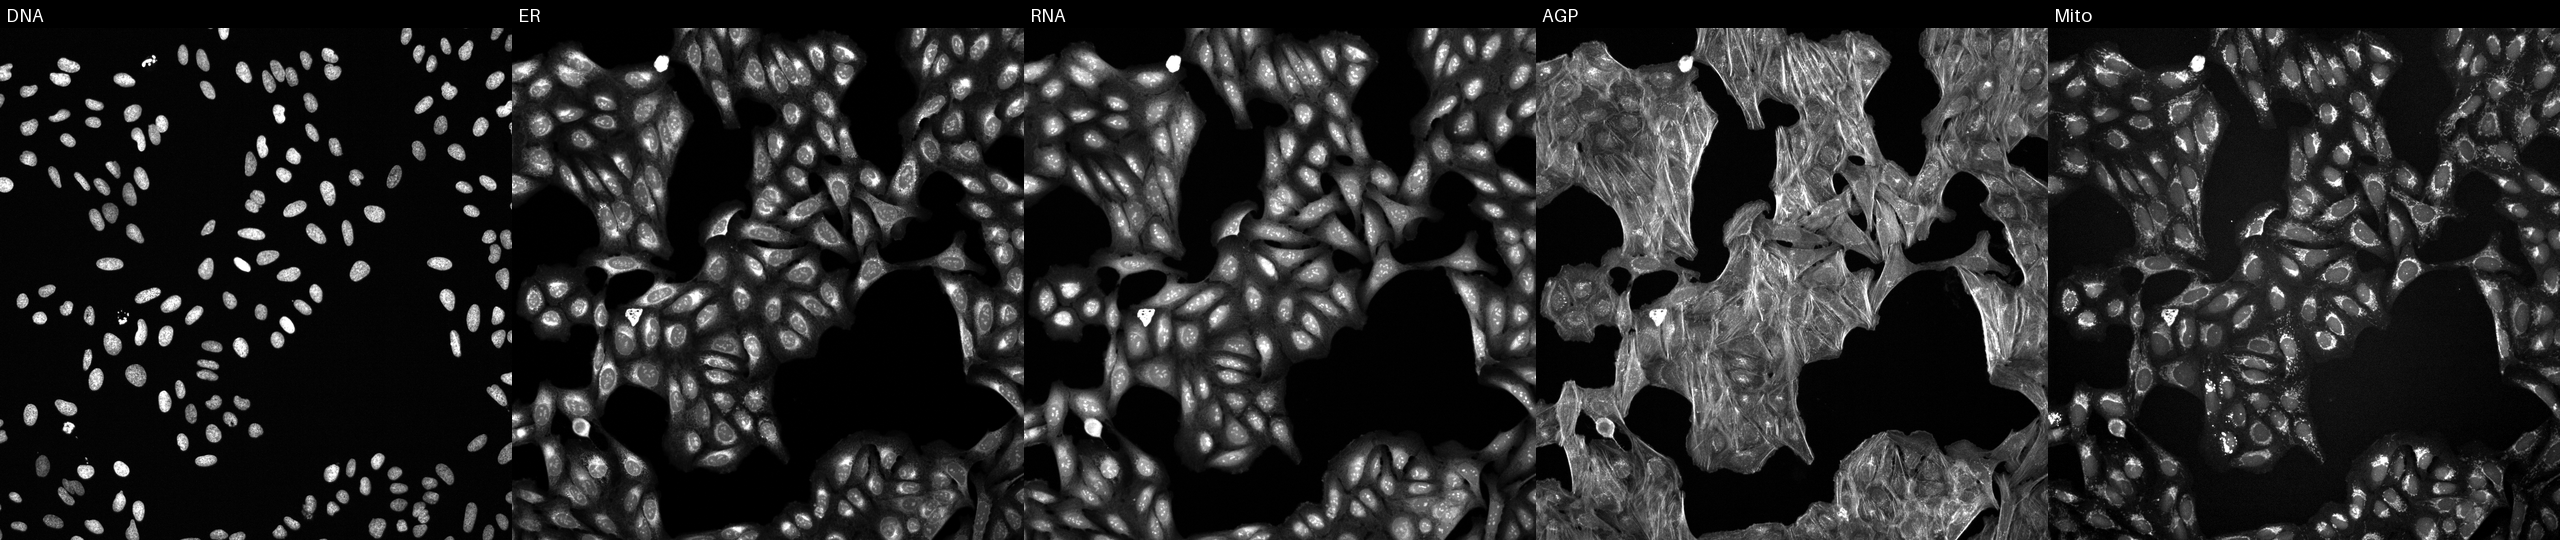
JUMP Cell Painting — COMPOUND plate. U2OS cells perturbed with a small-molecule compound. Panels show, left to right, DNA, ER, RNA, AGP, and Mito.